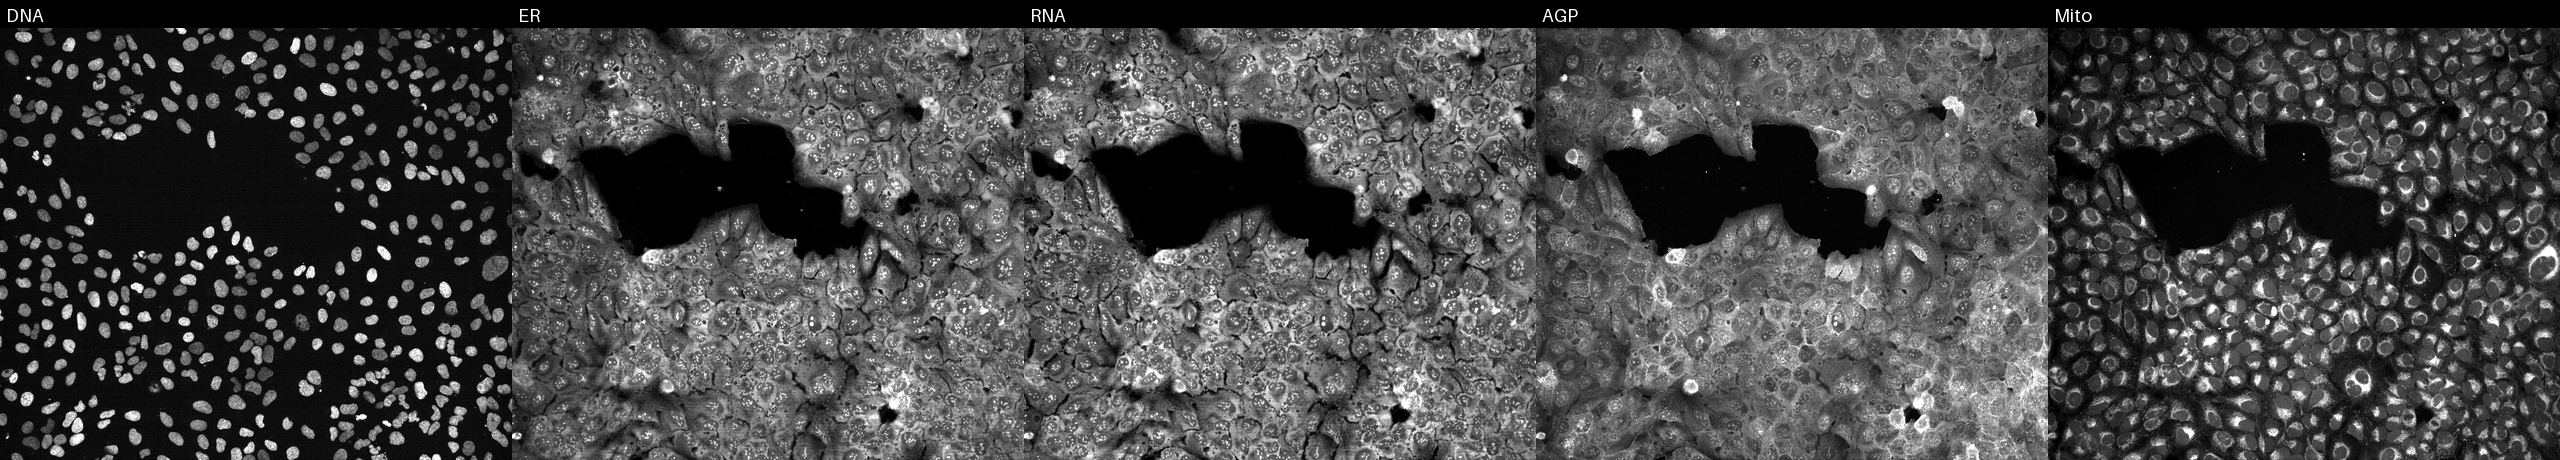
This image strip shows the five Cell Painting channels for a single field of U2OS cells with SLC30A1 knocked out by CRISPR (JUMP id JCP2022_806494). The five panels, left to right, show Hoechst 33342, concanavalin A, SYTO 14, phalloidin and WGA, MitoTracker.